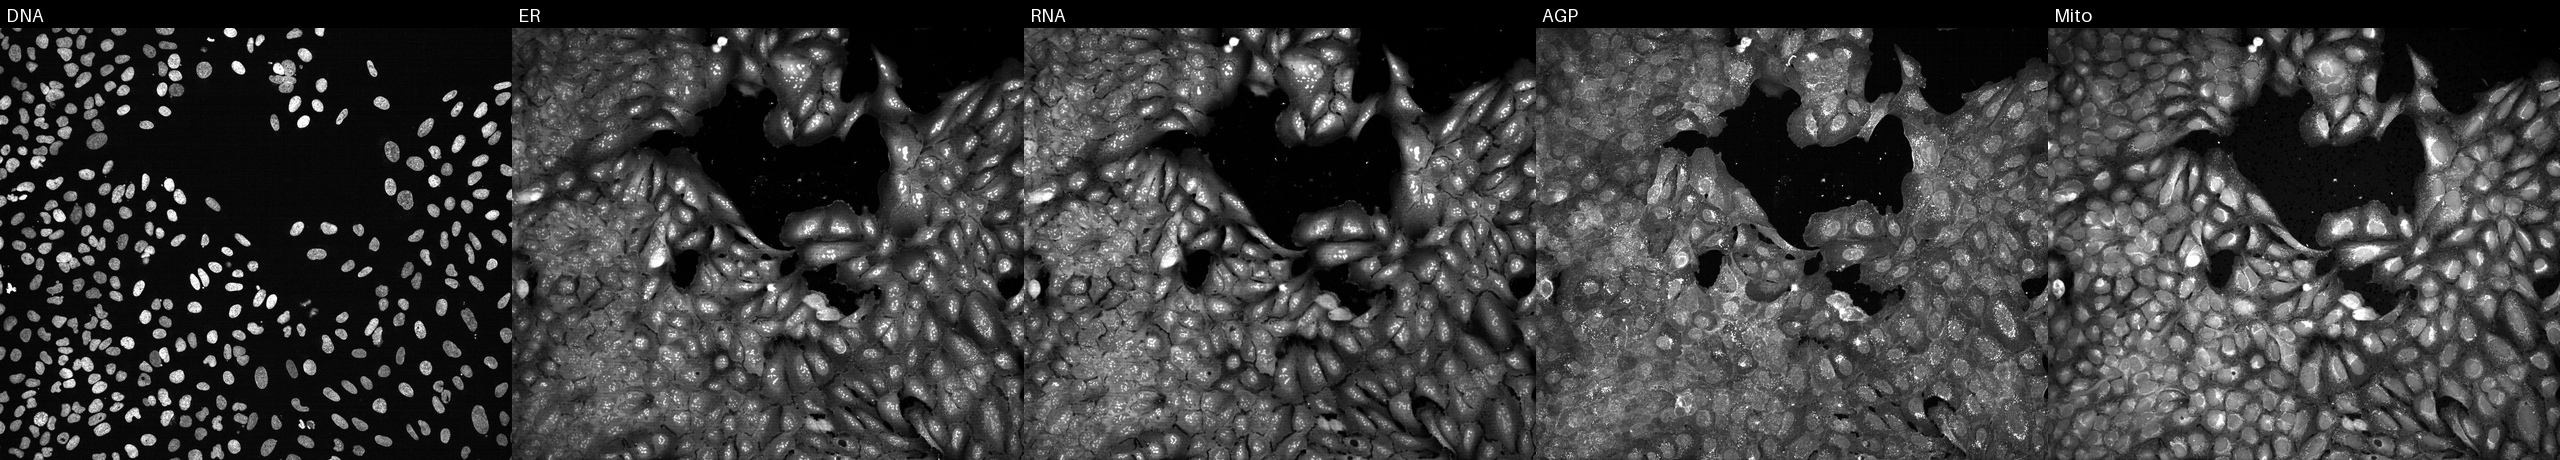
Five-channel Cell Painting image of U2OS cells CRISPR-edited to disrupt PROK1 (JUMP id JCP2022_805556). Channels (left→right): DNA (nuclei); ER (endoplasmic reticulum); RNA (nucleoli and cytoplasmic RNA); AGP (actin cytoskeleton, Golgi, and plasma membrane); Mito (mitochondria).